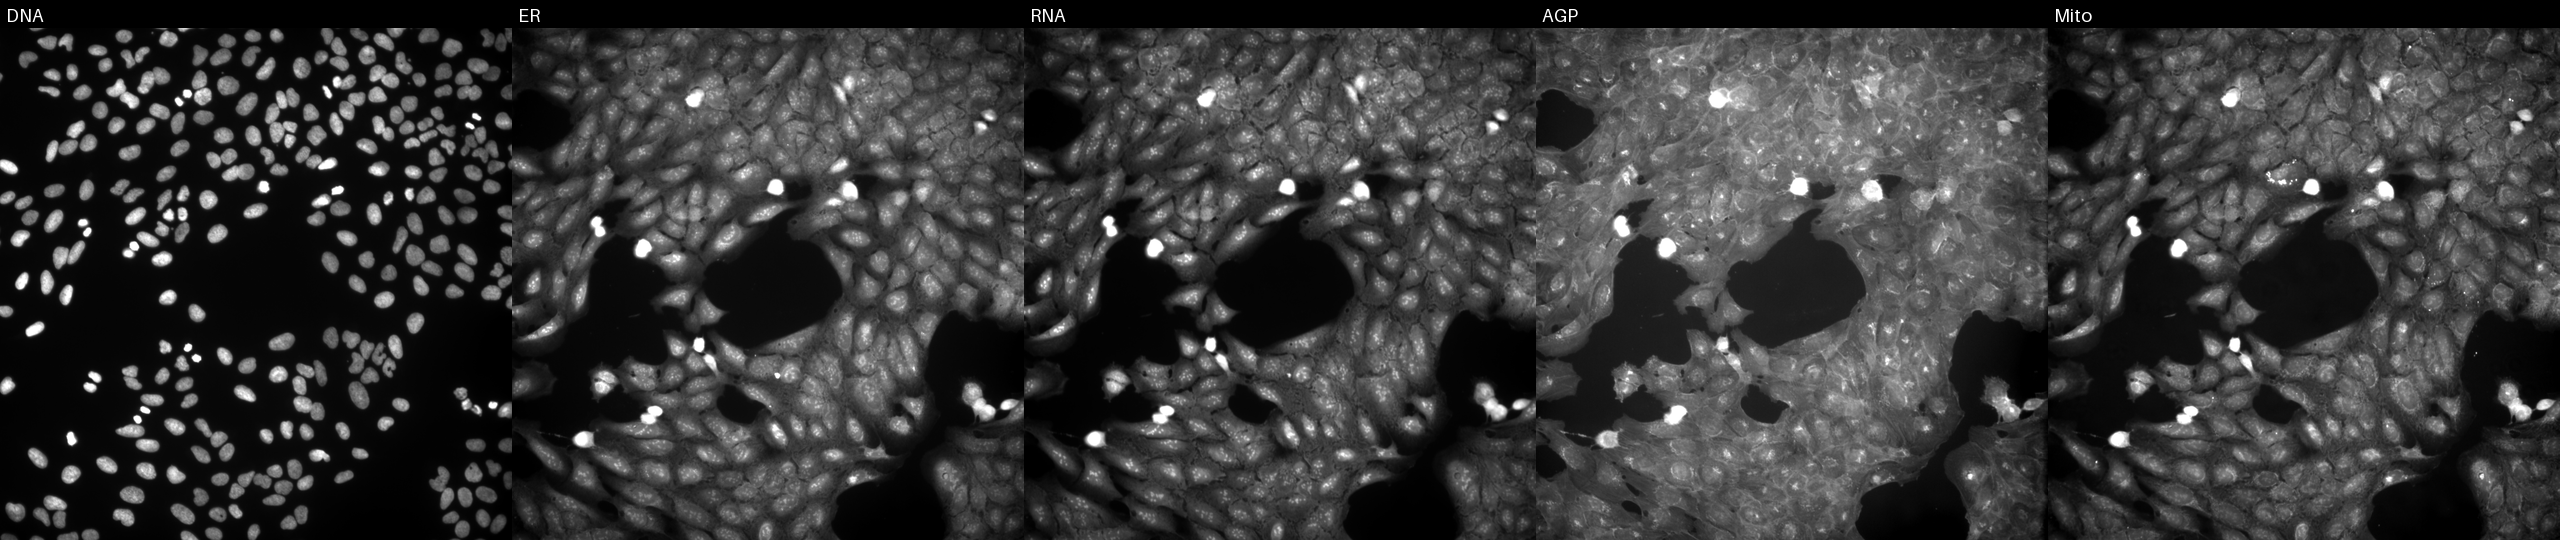
Channels (left→right): Hoechst 33342, concanavalin A, SYTO 14, phalloidin and WGA, MitoTracker. U2OS osteosarcoma cells perturbed with a small-molecule compound (InChIKey PILXLYYBQDOCLY-UHFFFAOYSA-N) (JUMP id JCP2022_068835). Cell Painting assay, JUMP-CP dataset.